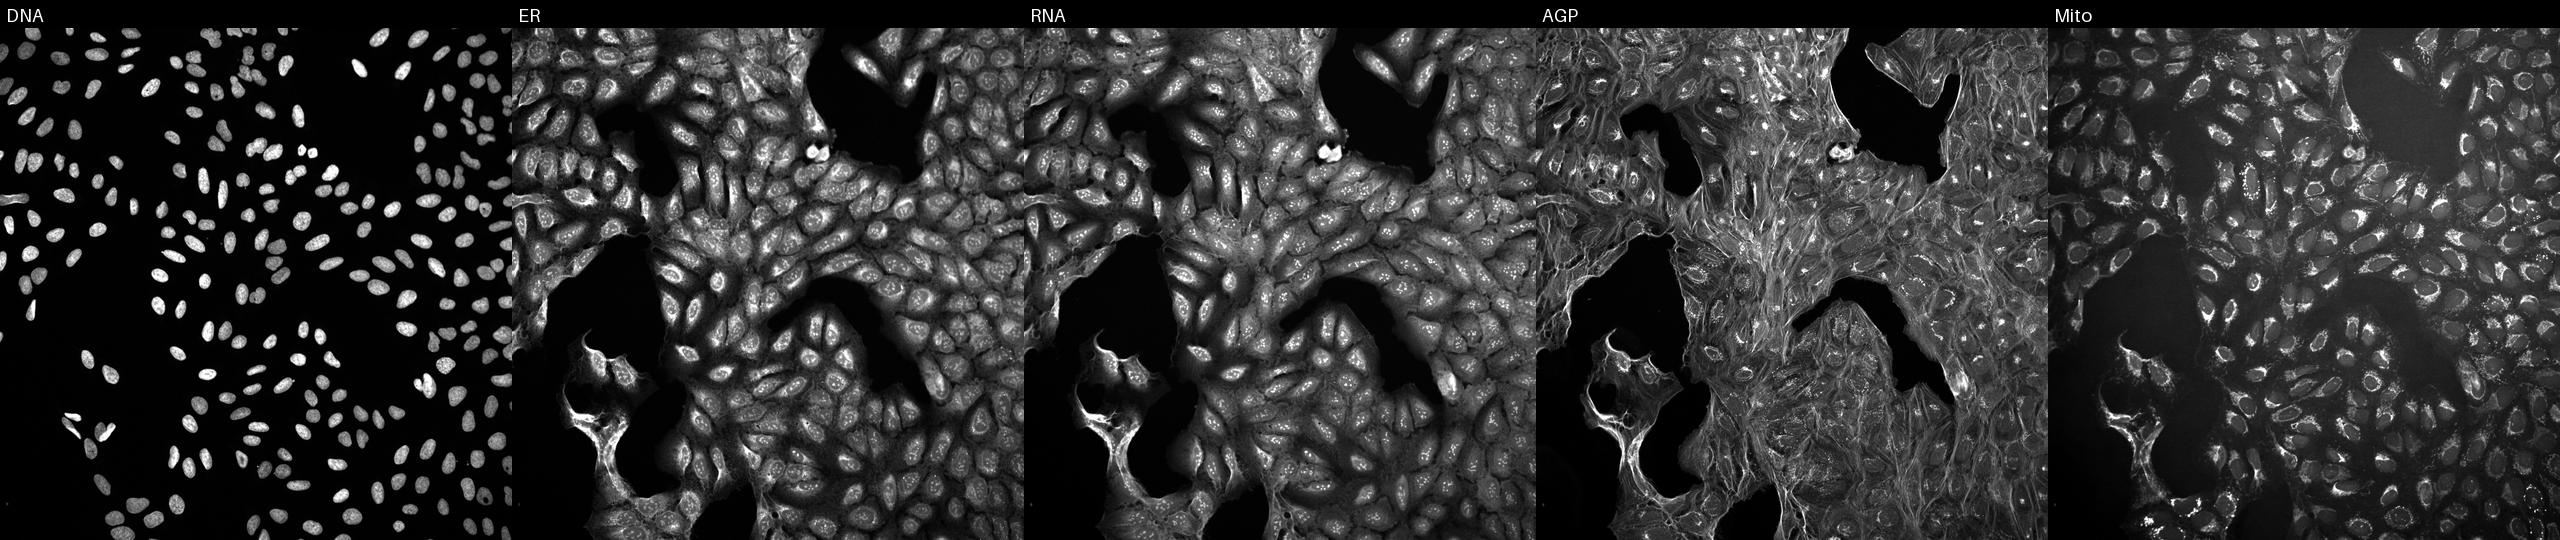
Five-channel Cell Painting image of U2OS cells untreated (empty-well control) (JUMP id JCP2022_999999). The five panels, left to right, show DNA, ER, RNA, AGP, and Mito.